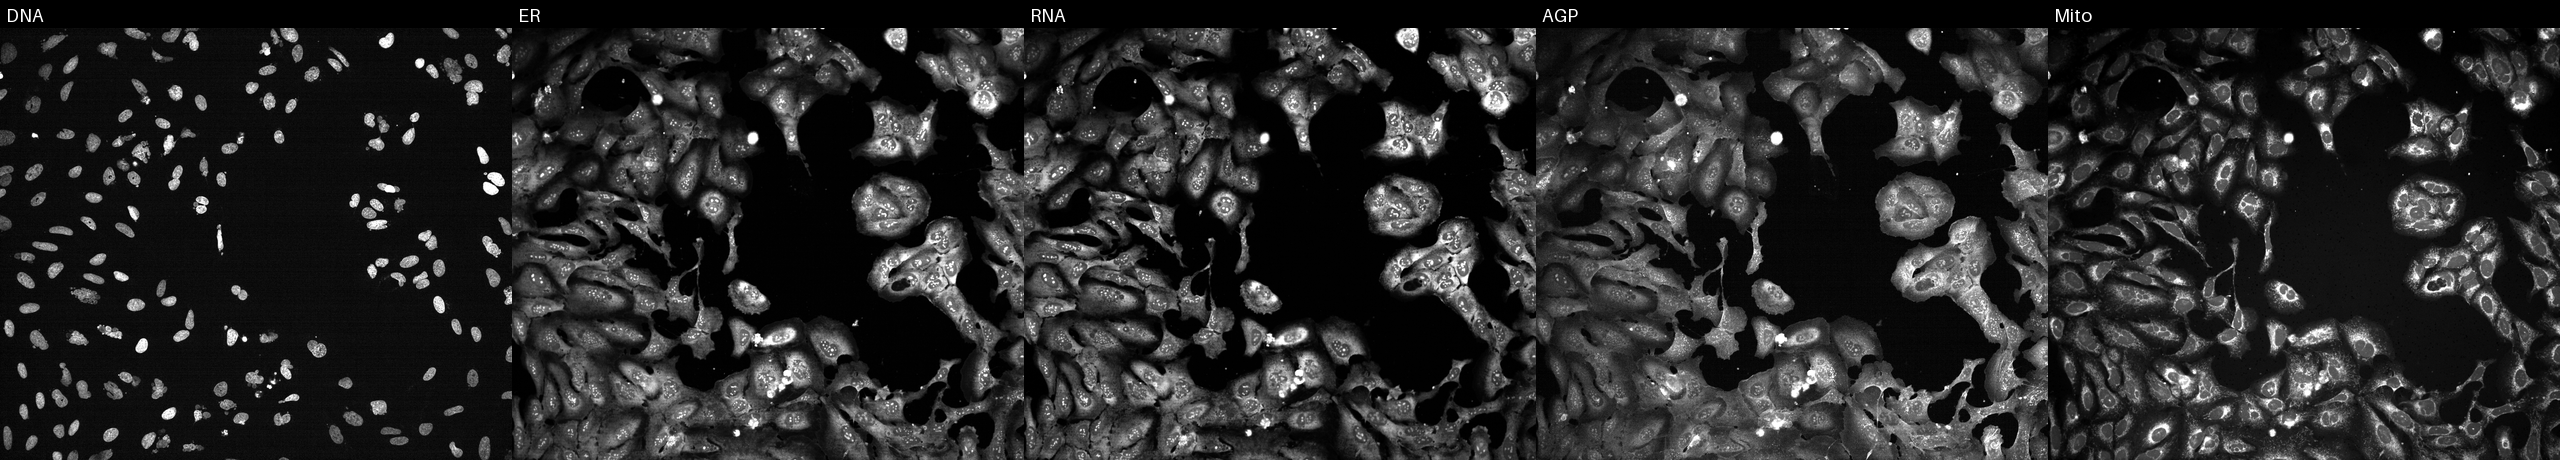
JUMP Cell Painting — CRISPR plate. U2OS cells following CRISPR knockout of RAD21 (JUMP id JCP2022_805803). Panels show, left to right, DNA (nuclei); ER (endoplasmic reticulum); RNA (nucleoli and cytoplasmic RNA); AGP (actin cytoskeleton, Golgi, and plasma membrane); Mito (mitochondria).